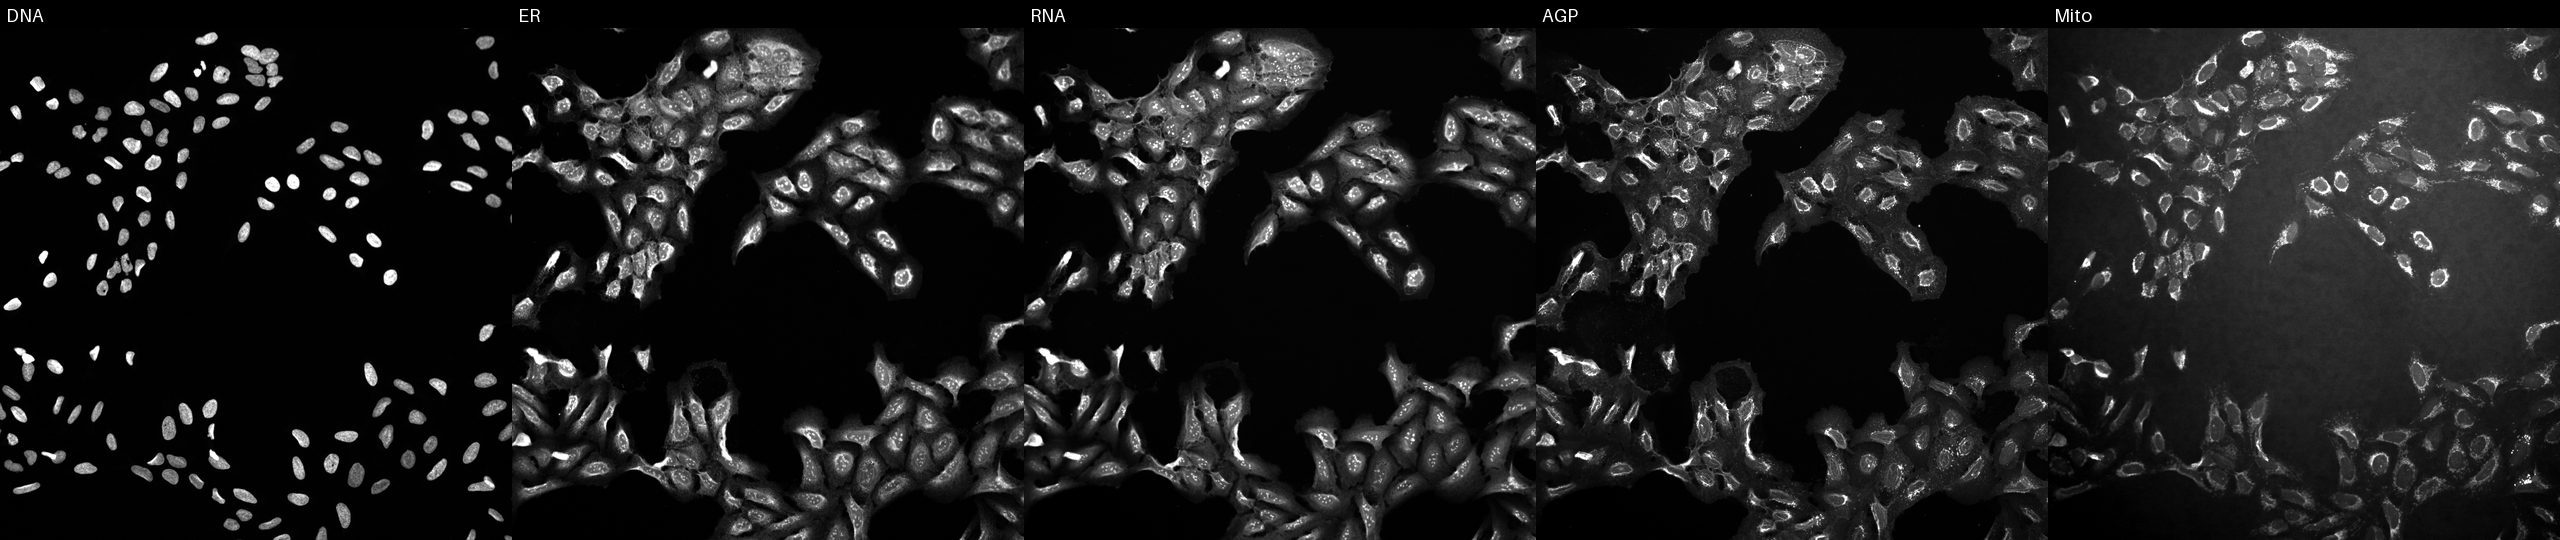
JUMP Cell Painting — TARGET2 plate. U2OS cells treated with a small-molecule compound (InChIKey QUIIIYITNGOFEI-UHFFFAOYSA-N). Panels show, left to right, DNA (nuclei); ER (endoplasmic reticulum); RNA (nucleoli and cytoplasmic RNA); AGP (actin cytoskeleton, Golgi, and plasma membrane); Mito (mitochondria).